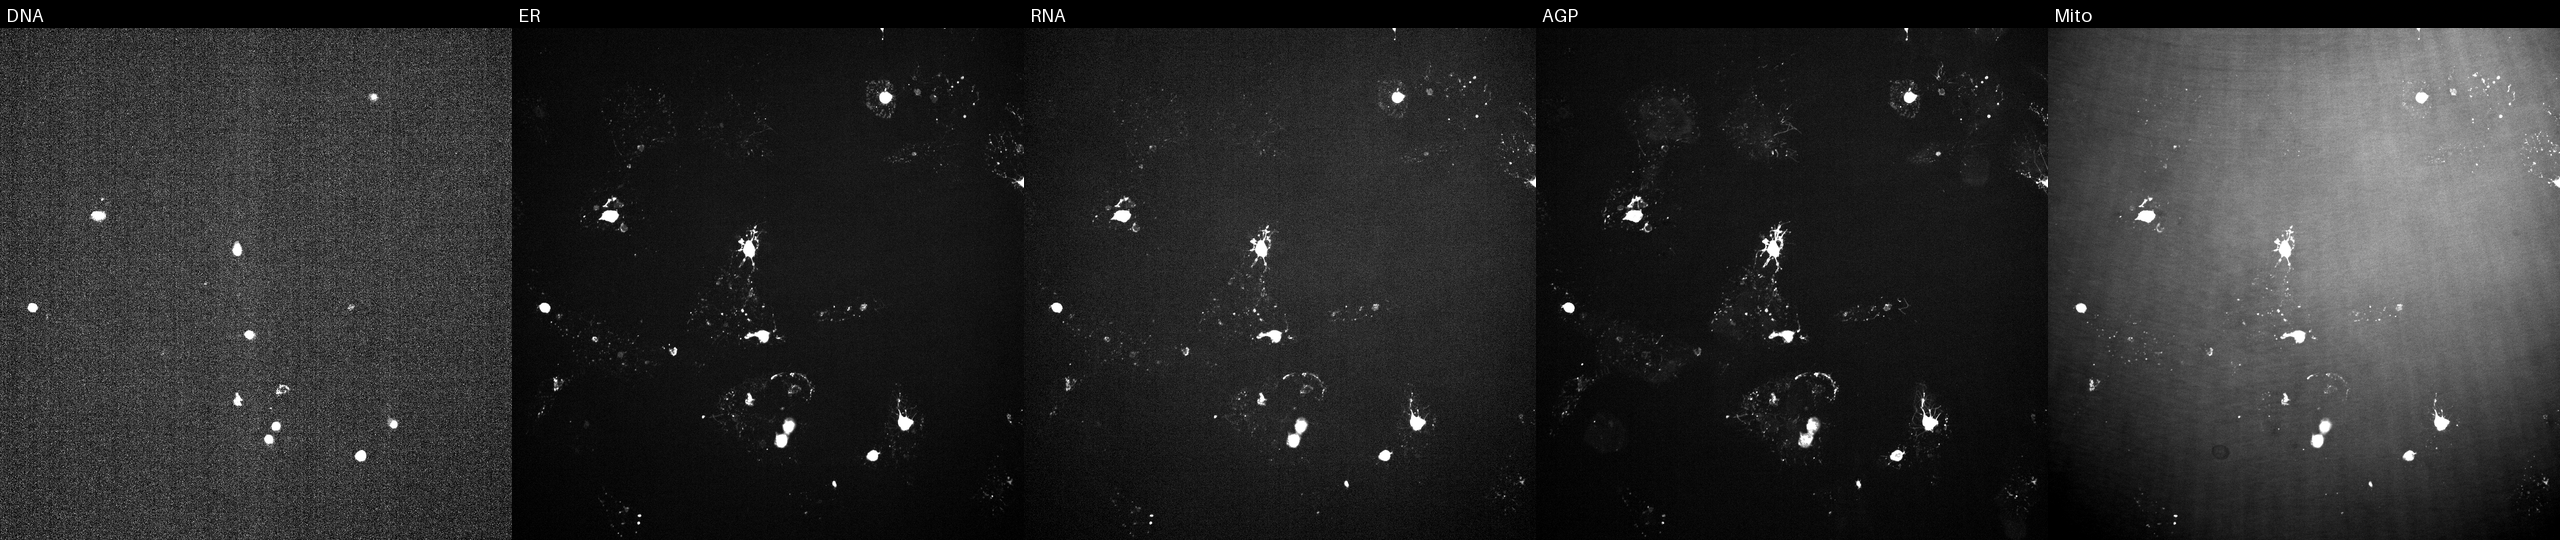
U2OS cells, Cell Painting assay, treated with a small-molecule compound (InChIKey IAYGCINLNONXHY-UHFFFAOYSA-N) (JUMP id JCP2022_033914). From left to right: Hoechst 33342, concanavalin A, SYTO 14, phalloidin and WGA, MitoTracker. Each panel is percentile-stretched 16-bit fluorescence.